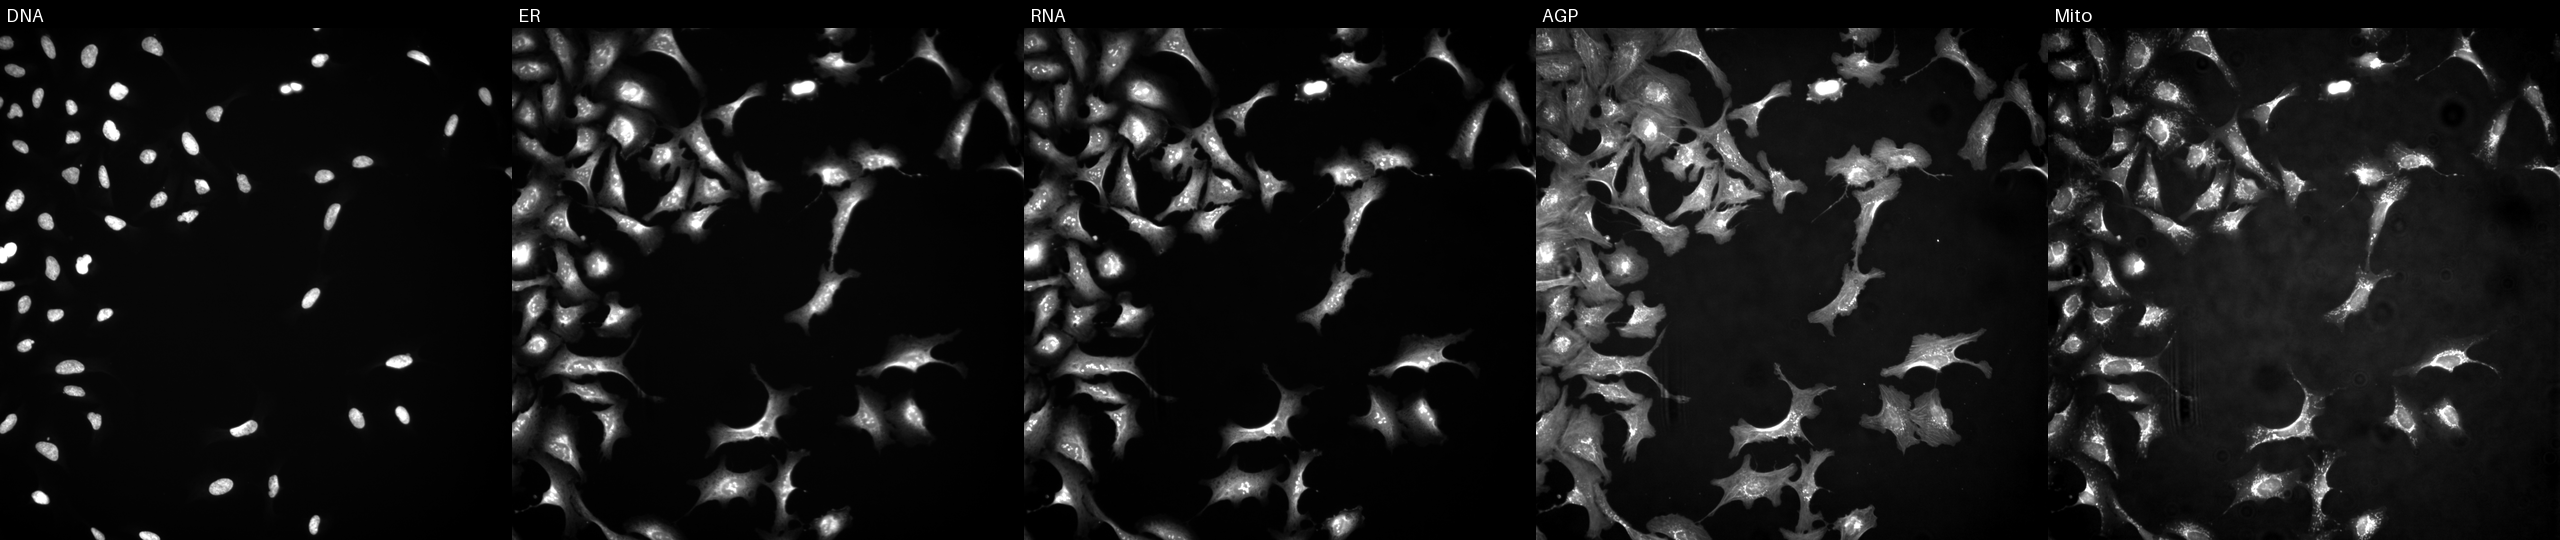
JUMP Cell Painting — ORF plate. U2OS cells transduced with an ORF construct for BMX (JUMP id JCP2022_913585). Panels show, left to right, DNA, ER, RNA, AGP, and Mito.